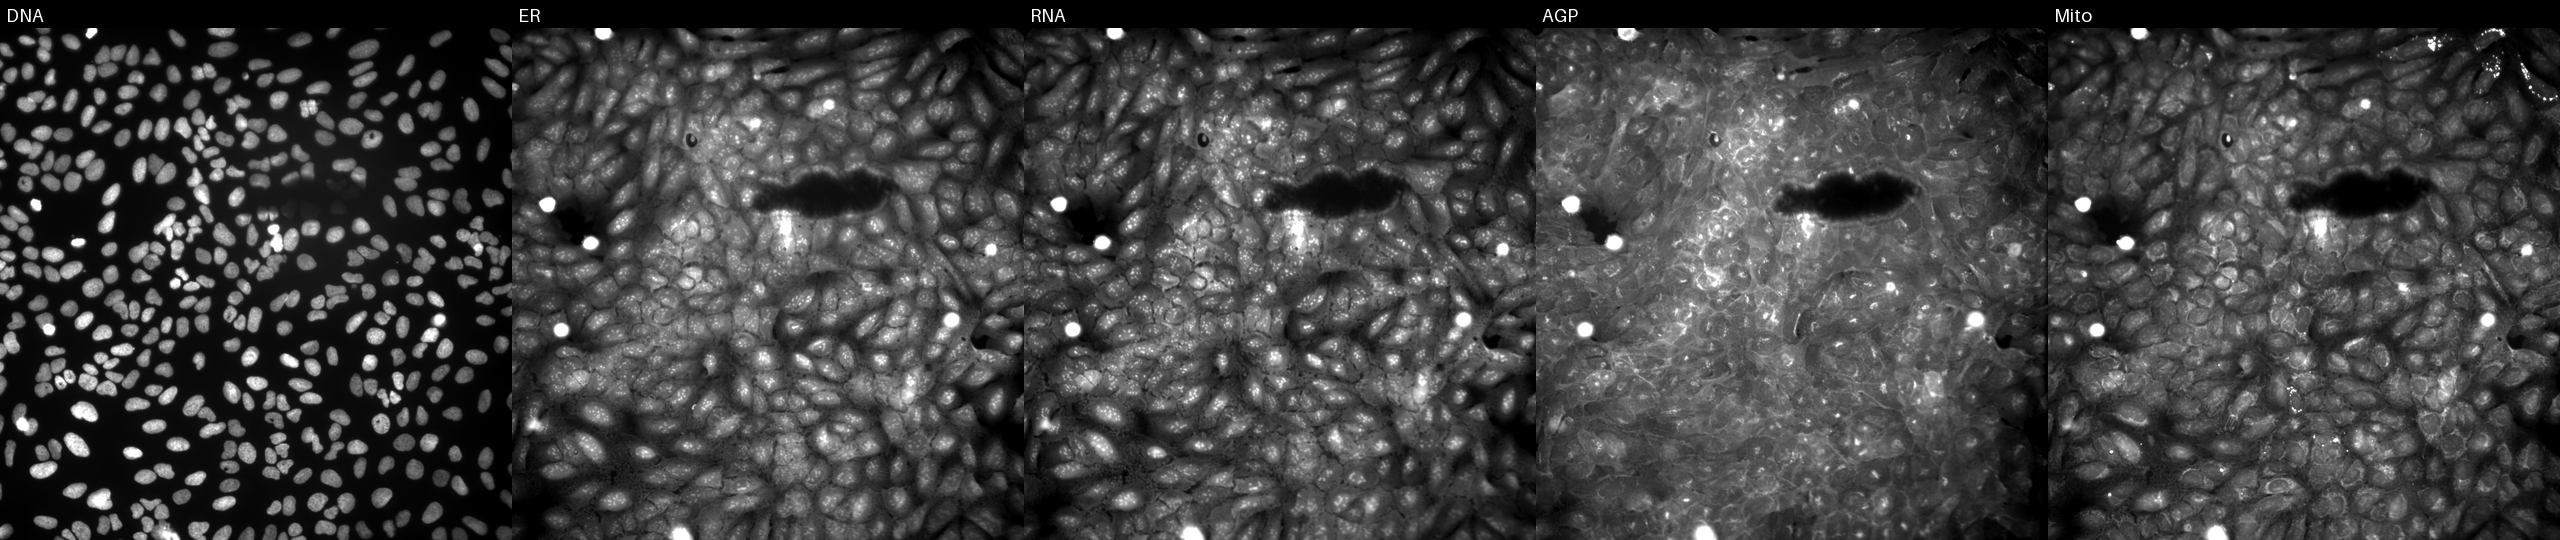
JUMP Cell Painting — COMPOUND plate. U2OS cells treated with a small-molecule compound (InChIKey KMNDFMMYEPEZNX-UHFFFAOYSA-N) [SMILES: CCCOc1ccc(CSC2=NCCN2)cc1[N+](=O)[O-]]. The five panels, left to right, show DNA, ER, RNA, AGP, and Mito.